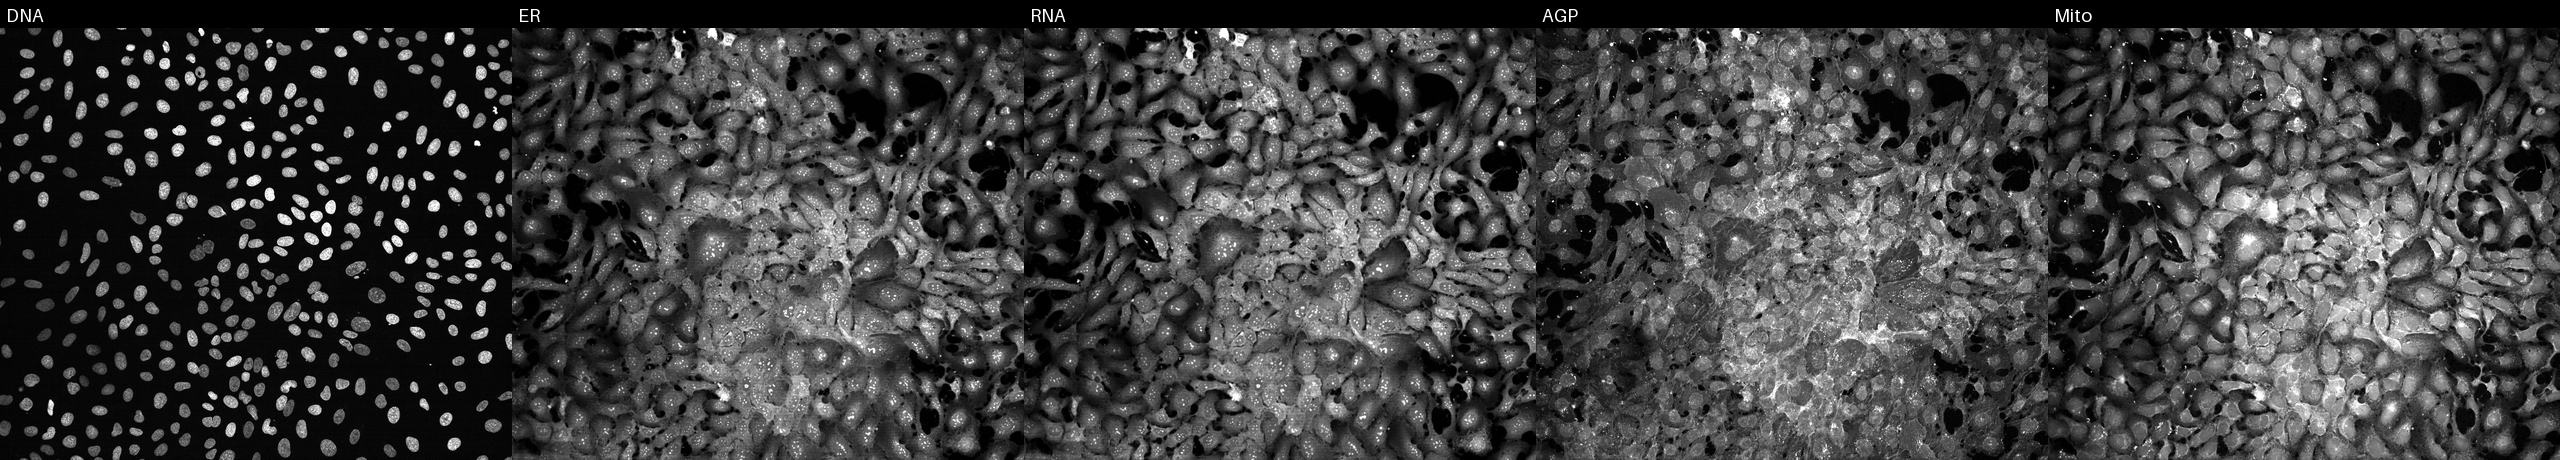
High-content fluorescence microscopy (Cell Painting). Cell line: U2OS. Perturbation: treated with FK-866 (positive-control compound). Panels show, left to right, Hoechst 33342, concanavalin A, SYTO 14, phalloidin and WGA, MitoTracker.